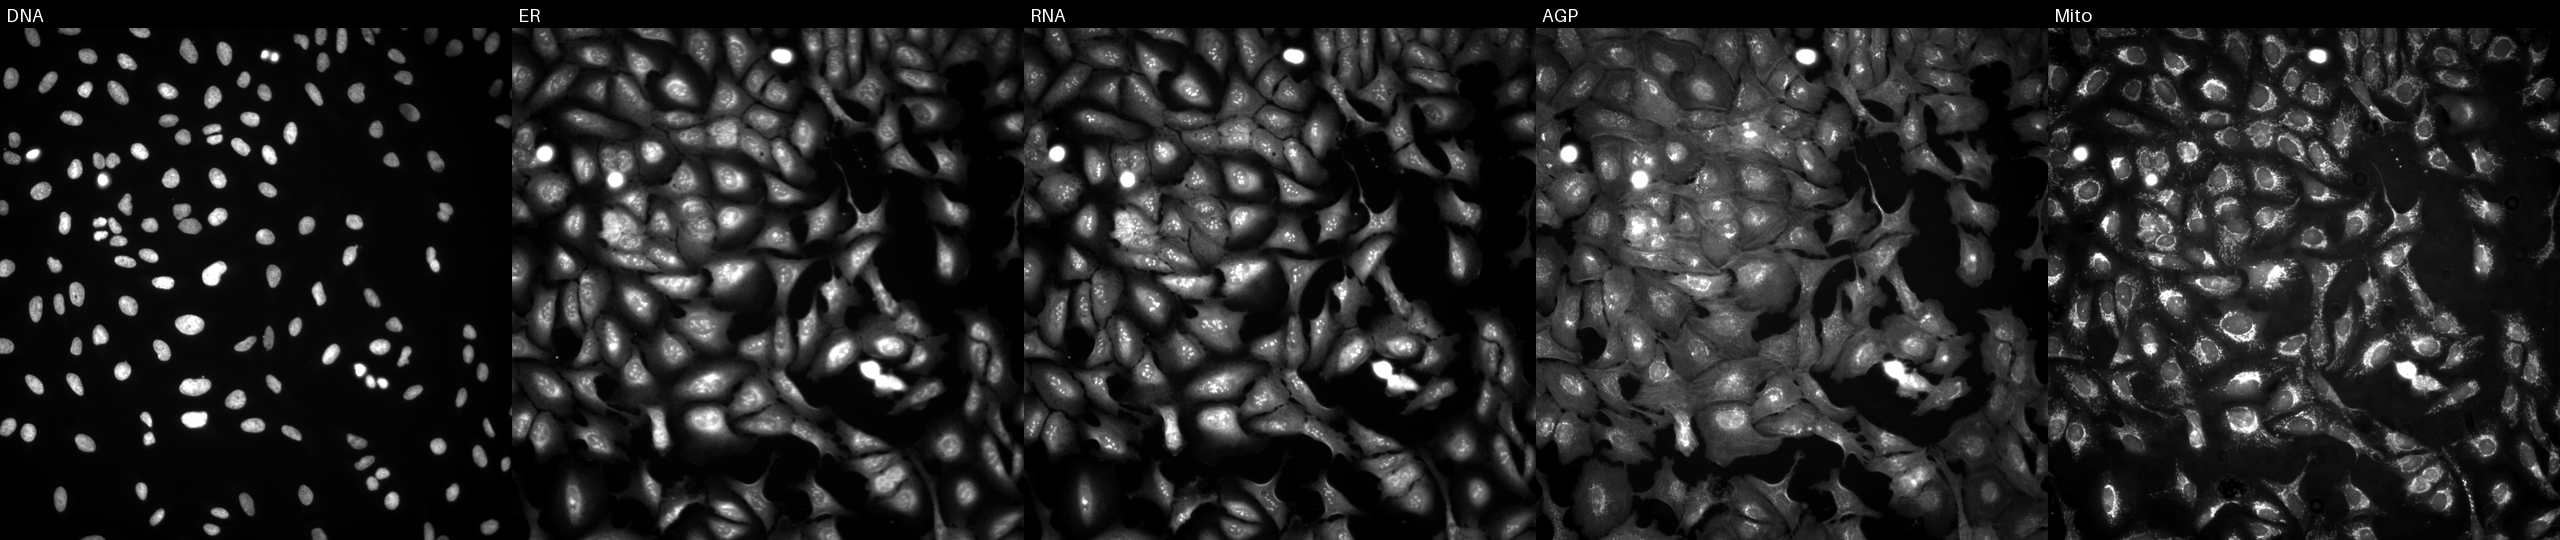
Panels show, left to right, DNA (nuclei); ER (endoplasmic reticulum); RNA (nucleoli and cytoplasmic RNA); AGP (actin cytoskeleton, Golgi, and plasma membrane); Mito (mitochondria). U2OS osteosarcoma cells expressing eGFP (ORF positive control). Cell Painting assay, JUMP-CP dataset.